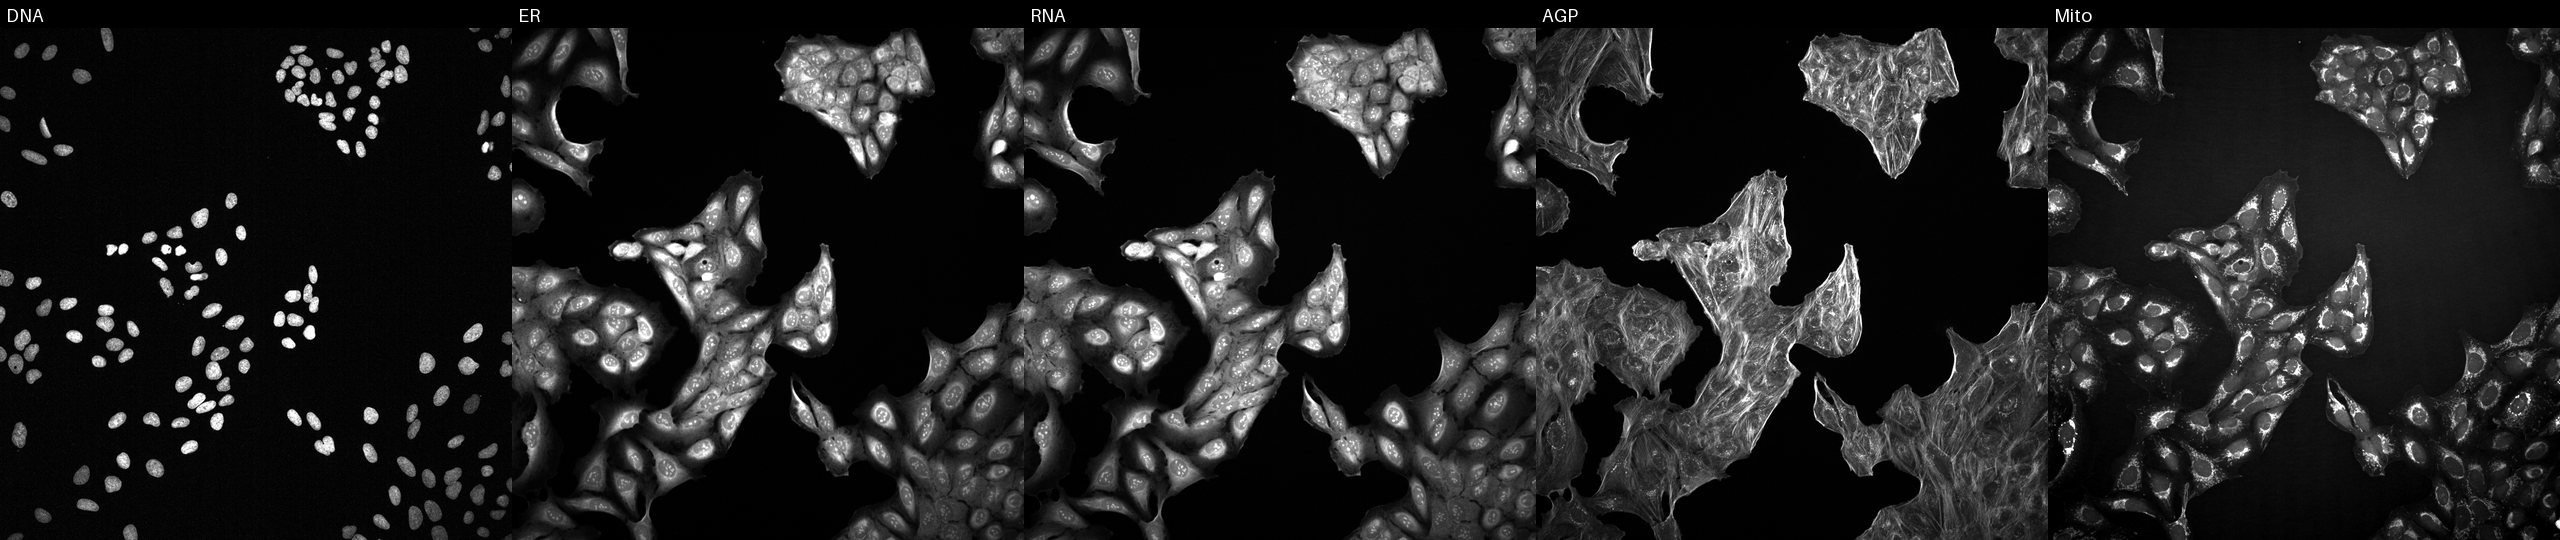
U2OS cells, Cell Painting assay, with an unidentified perturbation (not annotated in JUMP metadata). The five panels, left to right, show Hoechst 33342, concanavalin A, SYTO 14, phalloidin and WGA, MitoTracker. Each panel is percentile-stretched 16-bit fluorescence. Source 2, plate 1053601756, well F15.